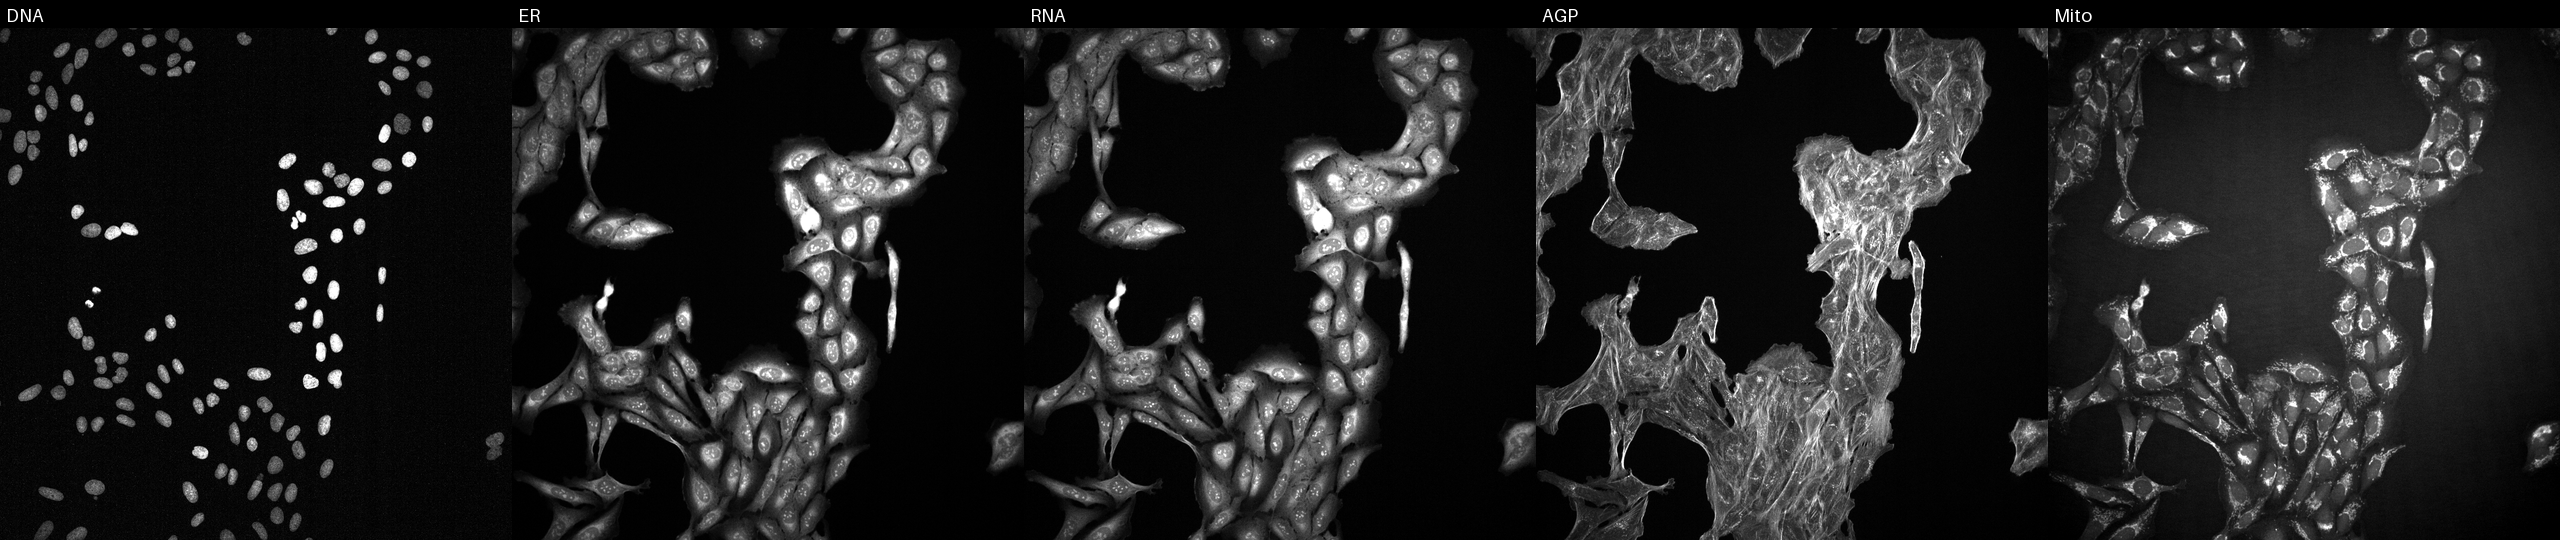
Five-channel Cell Painting image of U2OS cells exposed to a small-molecule compound (InChIKey UZDORQWMYRRLQV-UHFFFAOYSA-N). Channels (left→right): Hoechst 33342, concanavalin A, SYTO 14, phalloidin and WGA, MitoTracker.